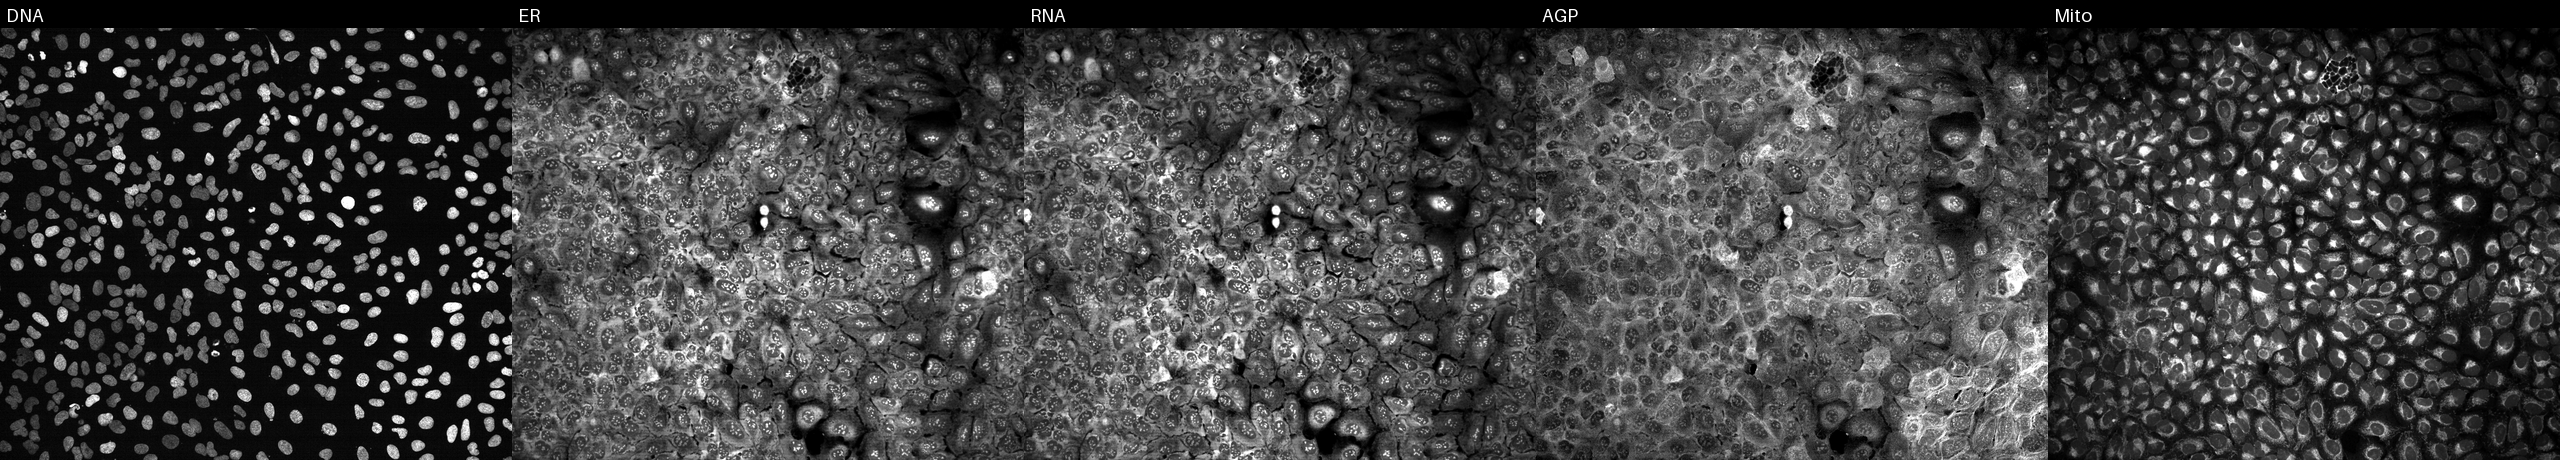
Five-channel Cell Painting image of U2OS cells CRISPR-edited to disrupt MLYCD (JUMP id JCP2022_804203). Channels (left→right): Hoechst 33342, concanavalin A, SYTO 14, phalloidin and WGA, MitoTracker.